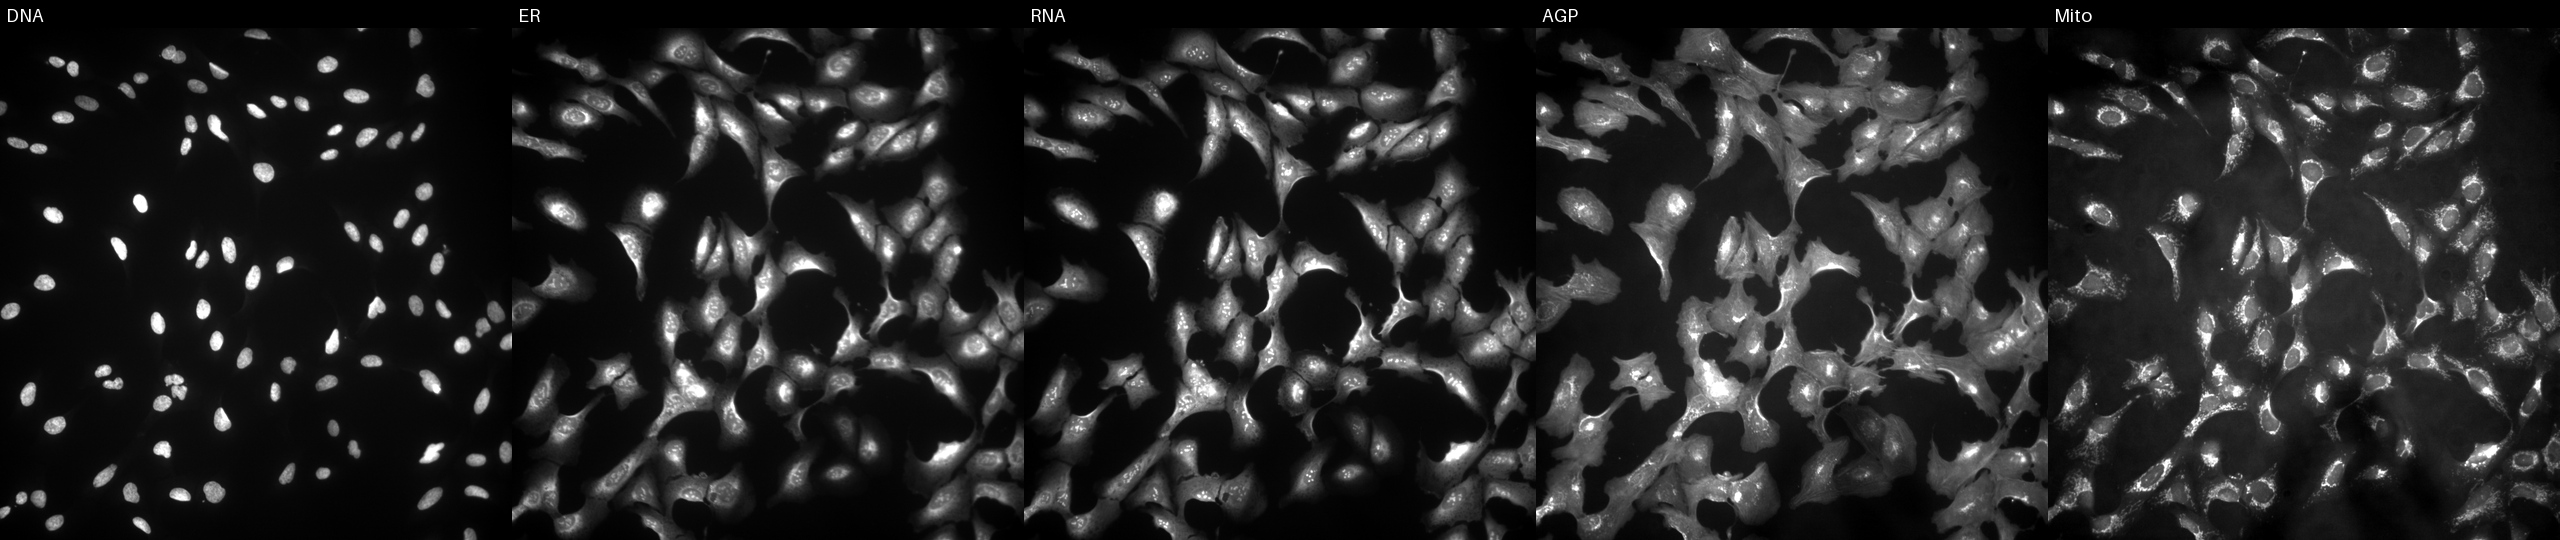
Five-channel Cell Painting image of U2OS cells overexpressing SLITRK4 via ORF transduction (JUMP id JCP2022_908933). Channels (left→right): DNA, ER, RNA, AGP, and Mito.